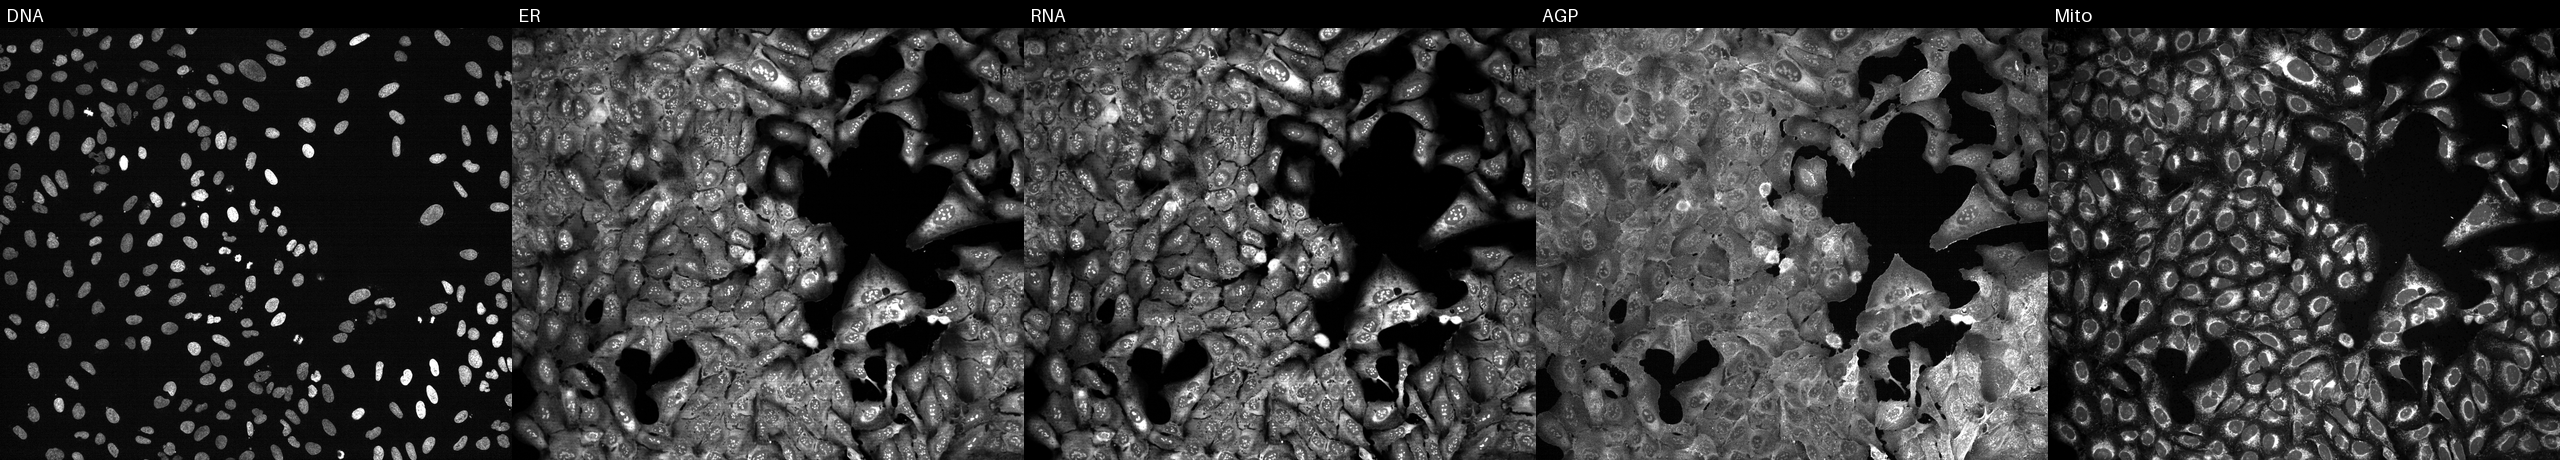
From left to right: DNA (nuclei); ER (endoplasmic reticulum); RNA (nucleoli and cytoplasmic RNA); AGP (actin cytoskeleton, Golgi, and plasma membrane); Mito (mitochondria). U2OS osteosarcoma cells CRISPR-edited to disrupt SLFN12 (JUMP id JCP2022_806614). Cell Painting assay, JUMP-CP dataset.